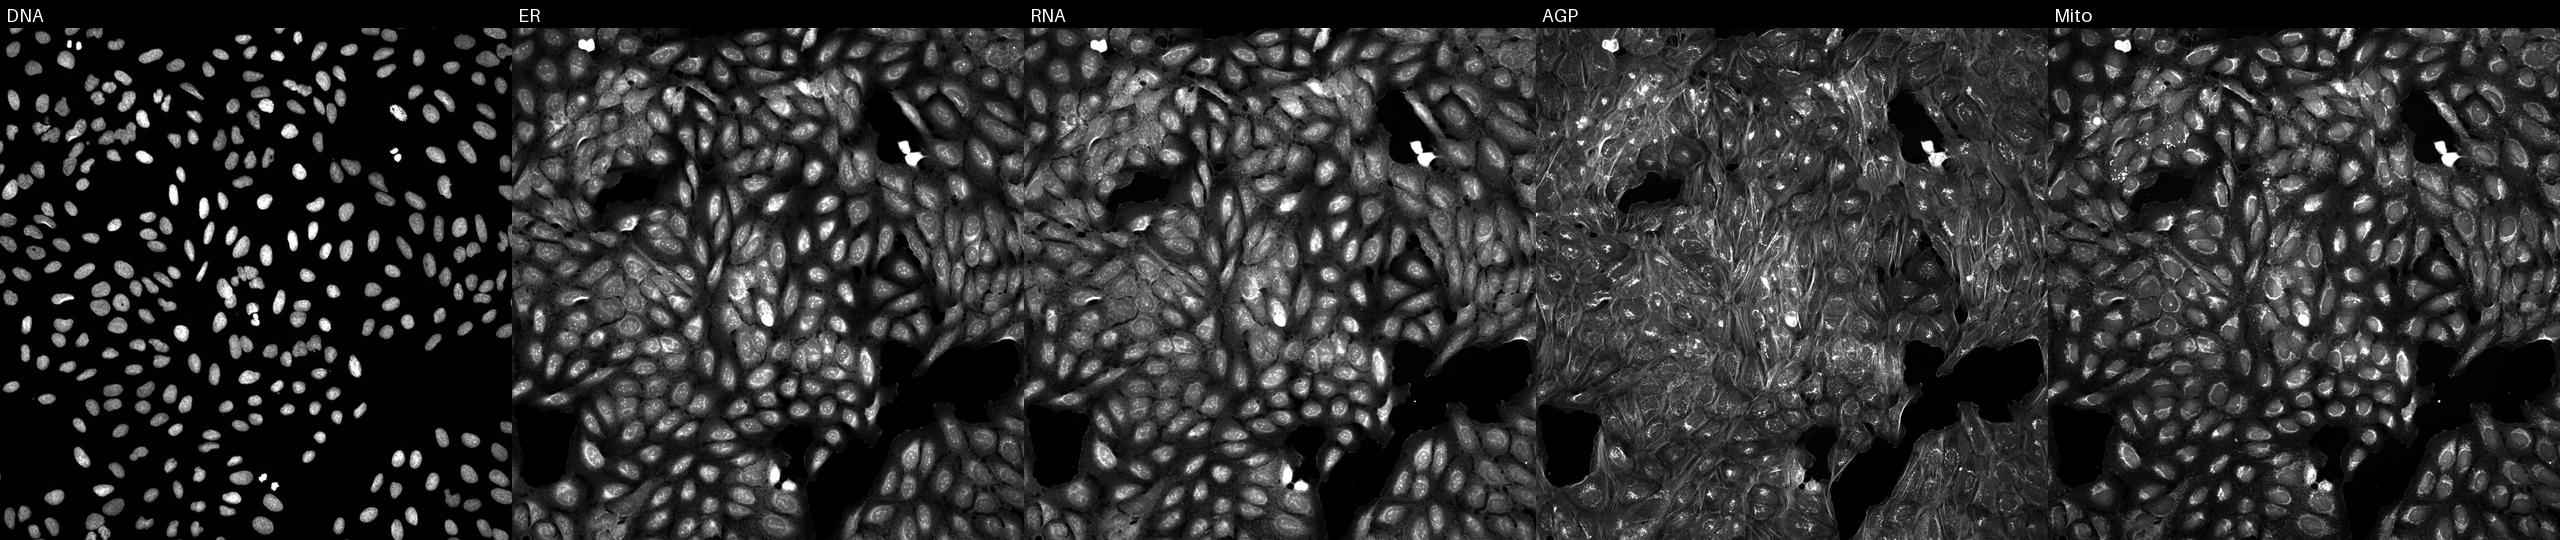
The five panels, left to right, show Hoechst 33342, concanavalin A, SYTO 14, phalloidin and WGA, MitoTracker. U2OS osteosarcoma cells treated with a small-molecule compound (InChIKey MKMXORFBADZUQG-UHFFFAOYSA-N). Cell Painting assay, JUMP-CP dataset. Source 5, plate APTJUM106, well F14.